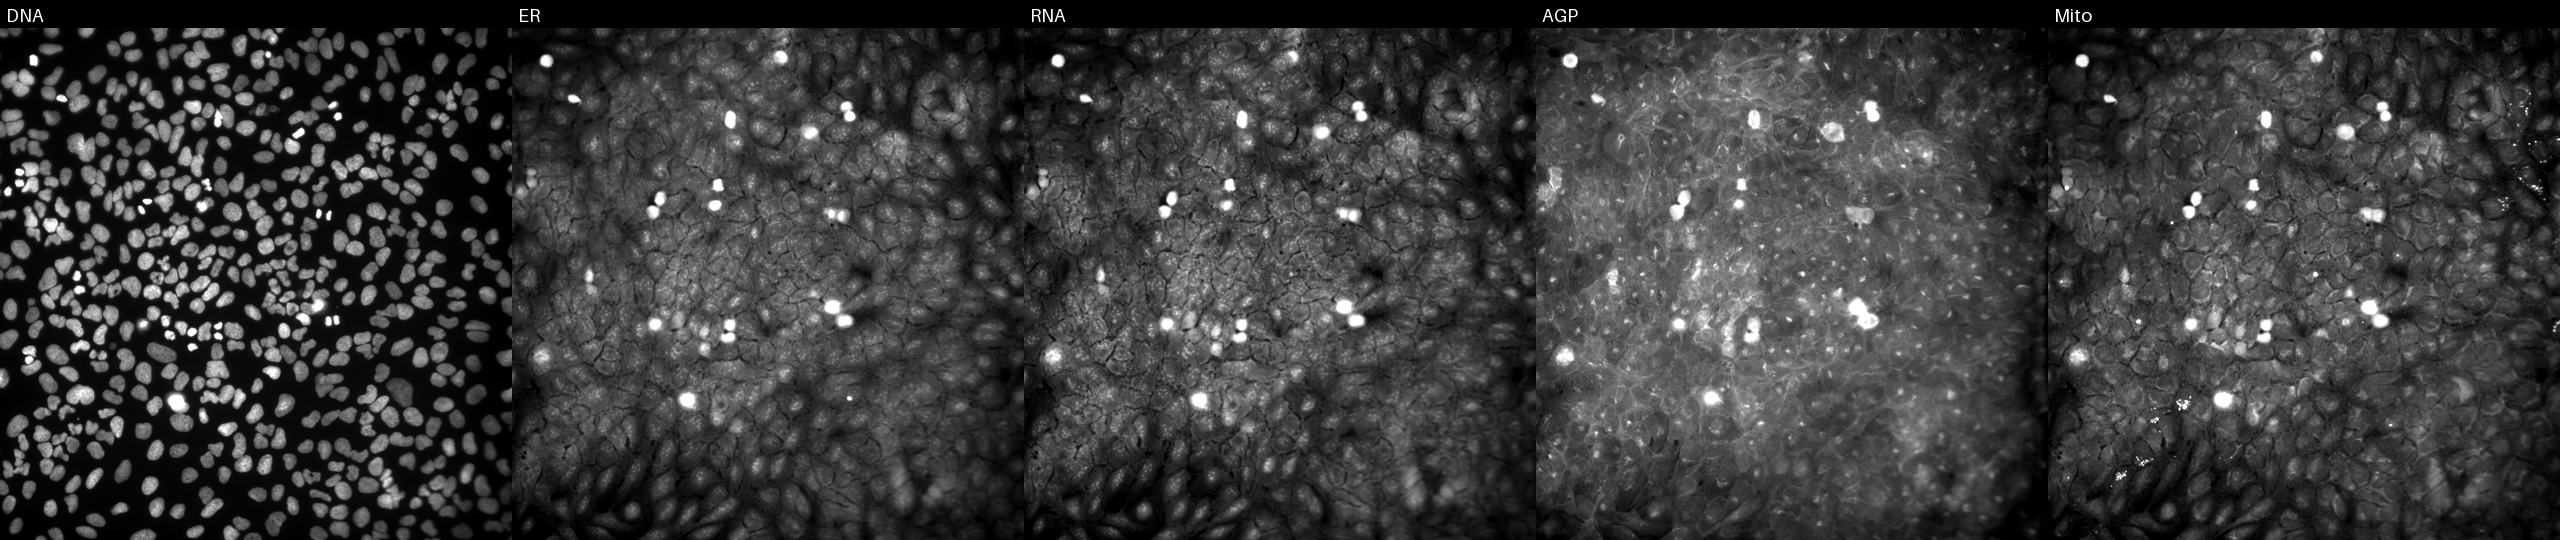
Five-channel Cell Painting image of U2OS cells exposed to a small-molecule compound (InChIKey FPUMLNPRZCQJCC-UHFFFAOYSA-N) (JUMP id JCP2022_022188). Channels (left→right): Hoechst 33342, concanavalin A, SYTO 14, phalloidin and WGA, MitoTracker.